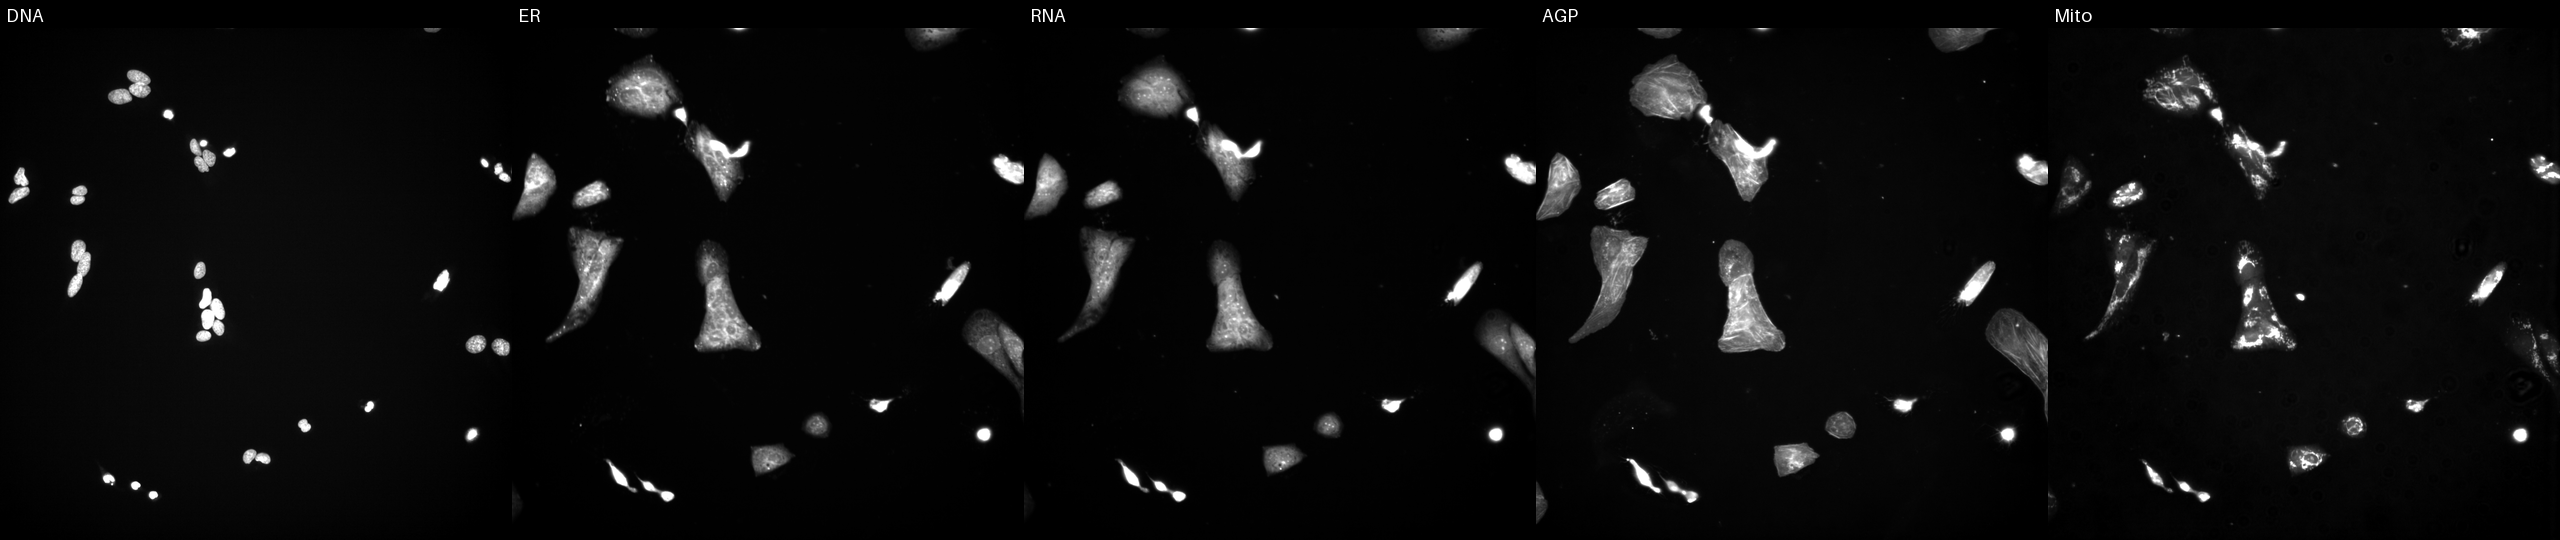
Five-channel Cell Painting image of U2OS cells treated with a small-molecule compound. Panels show, left to right, DNA, ER, RNA, AGP, and Mito. Source 3, plate JCPQC051, well O23.